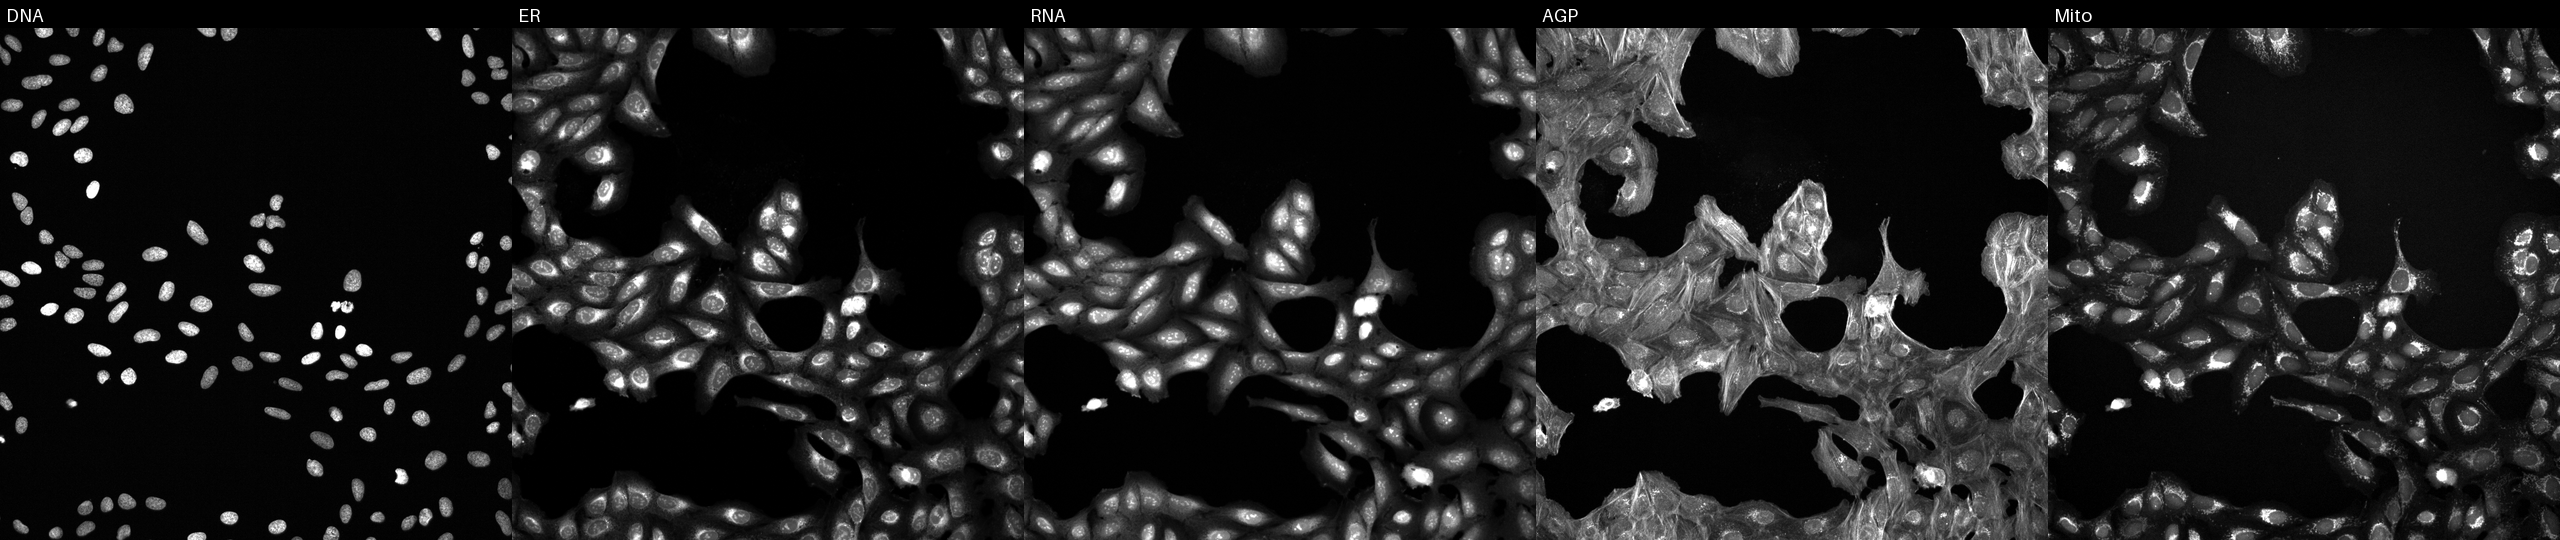
This image strip shows the five Cell Painting channels for a single field of U2OS cells treated with a small-molecule compound (JUMP id JCP2022_099471). Channels (left→right): Hoechst 33342, concanavalin A, SYTO 14, phalloidin and WGA, MitoTracker. Source 6, plate 110000293093, well A17.